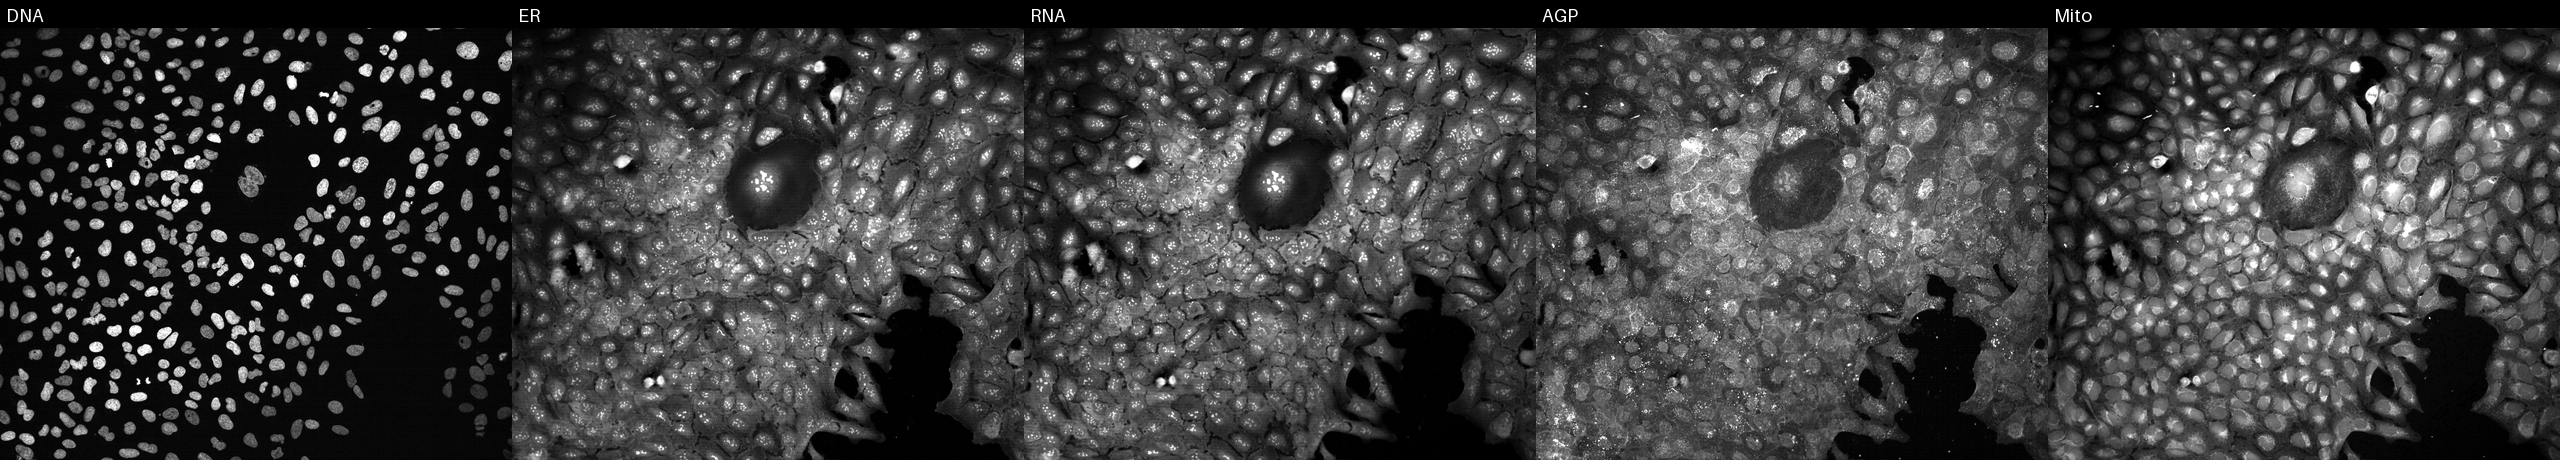
High-content fluorescence microscopy (Cell Painting). Cell line: U2OS. Perturbation: following CRISPR knockout of ENPP3. Channels (left→right): DNA (nuclei); ER (endoplasmic reticulum); RNA (nucleoli and cytoplasmic RNA); AGP (actin cytoskeleton, Golgi, and plasma membrane); Mito (mitochondria). Source 13, plate CP-CC9-R1-01, well N21.